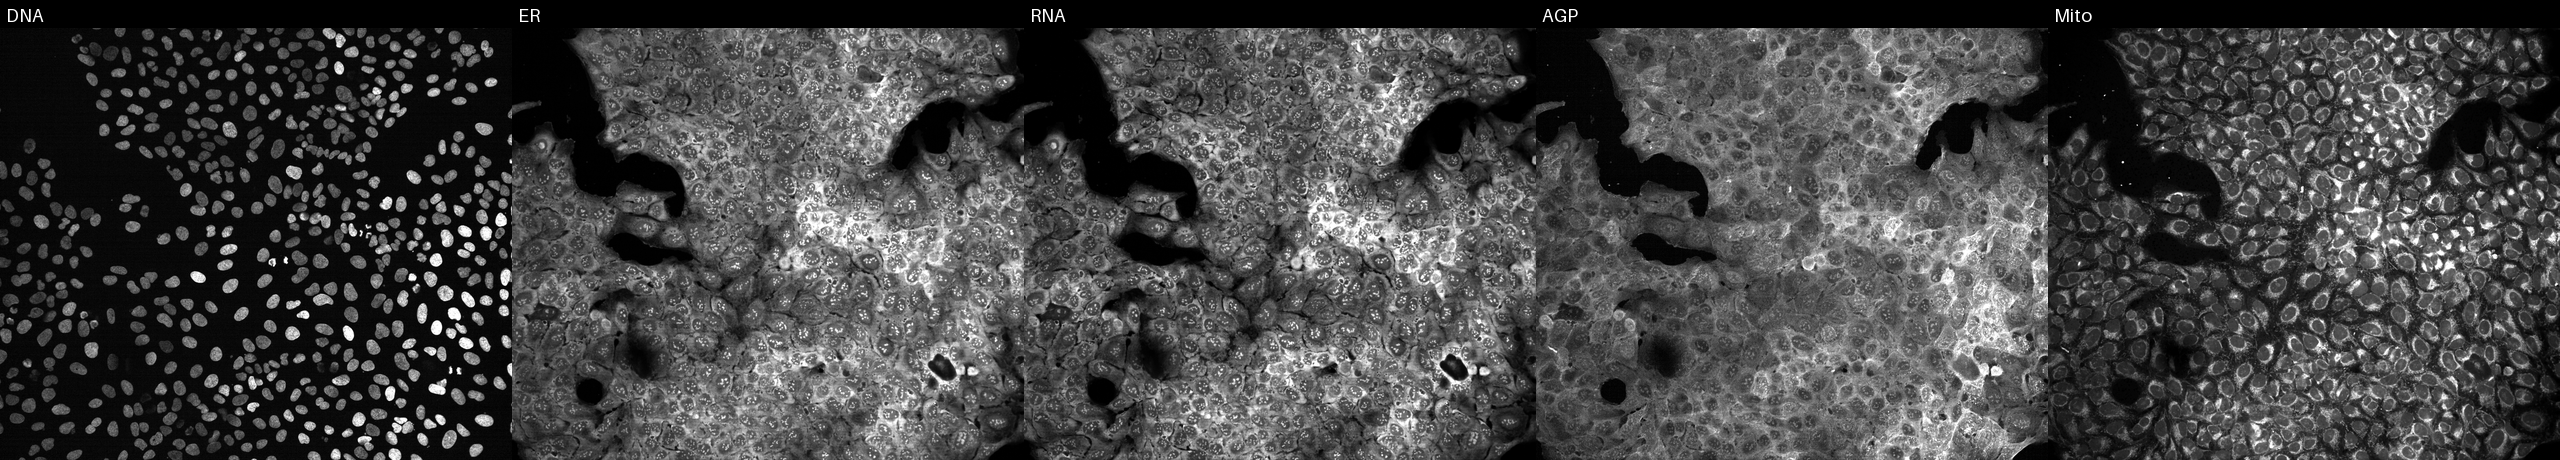
JUMP Cell Painting — CRISPR plate. U2OS cells treated with LY2109761 (positive-control compound). Channels (left→right): DNA (nuclei); ER (endoplasmic reticulum); RNA (nucleoli and cytoplasmic RNA); AGP (actin cytoskeleton, Golgi, and plasma membrane); Mito (mitochondria). Source 13, plate CP-CC9-R3-02, well M01.